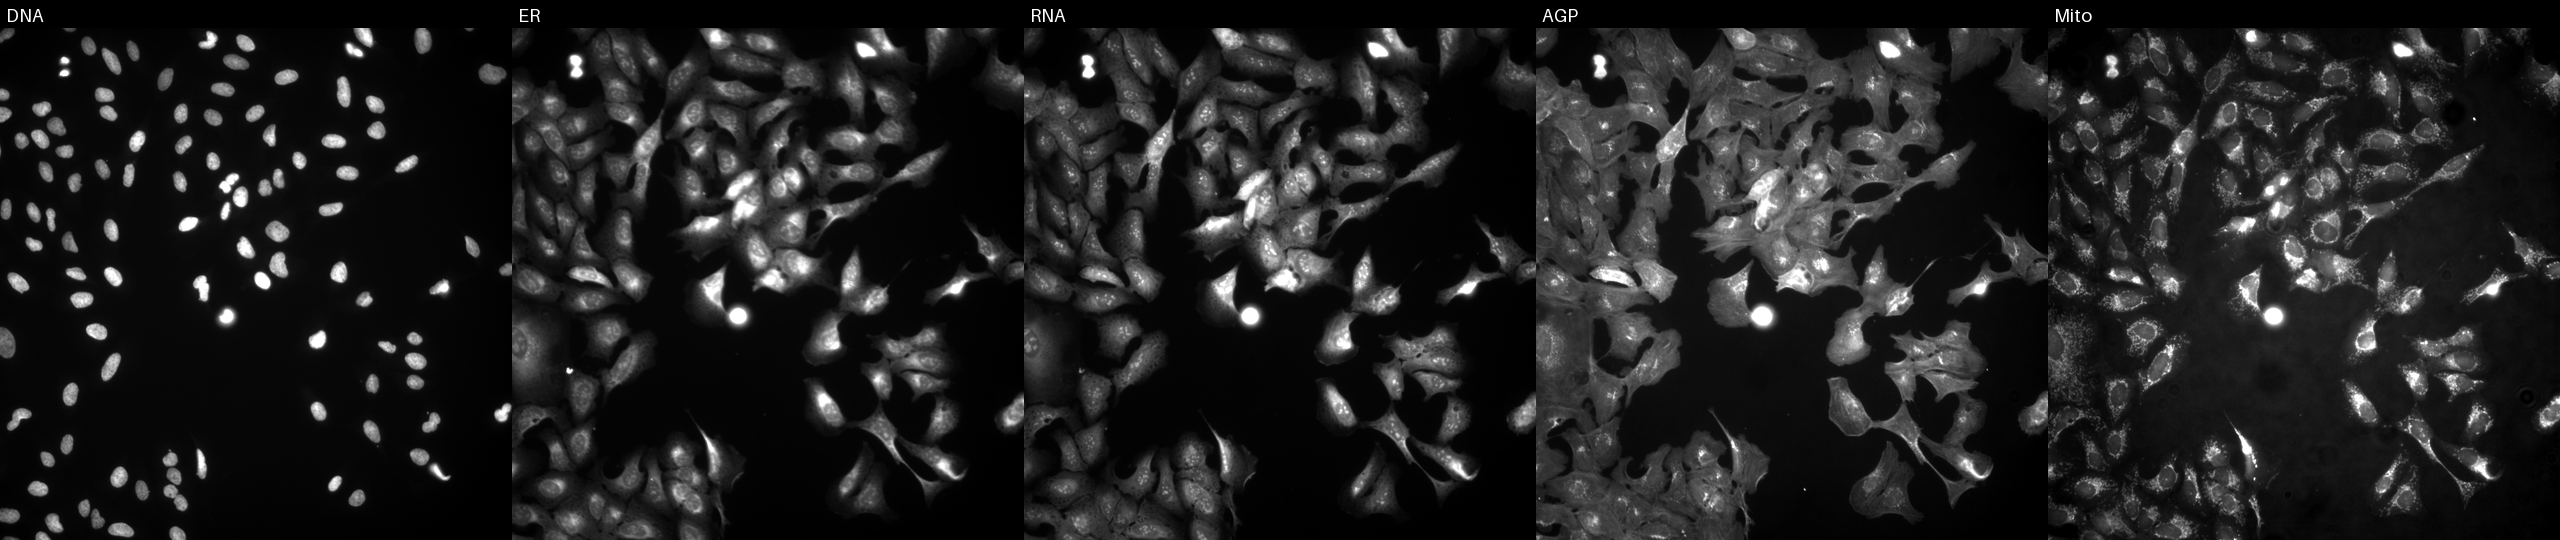
U2OS cells, Cell Painting assay, with SYNGR4 overexpressed (ORF). From left to right: Hoechst 33342, concanavalin A, SYTO 14, phalloidin and WGA, MitoTracker. Each panel is percentile-stretched 16-bit fluorescence. Source 4, plate BR00123509, well A24.